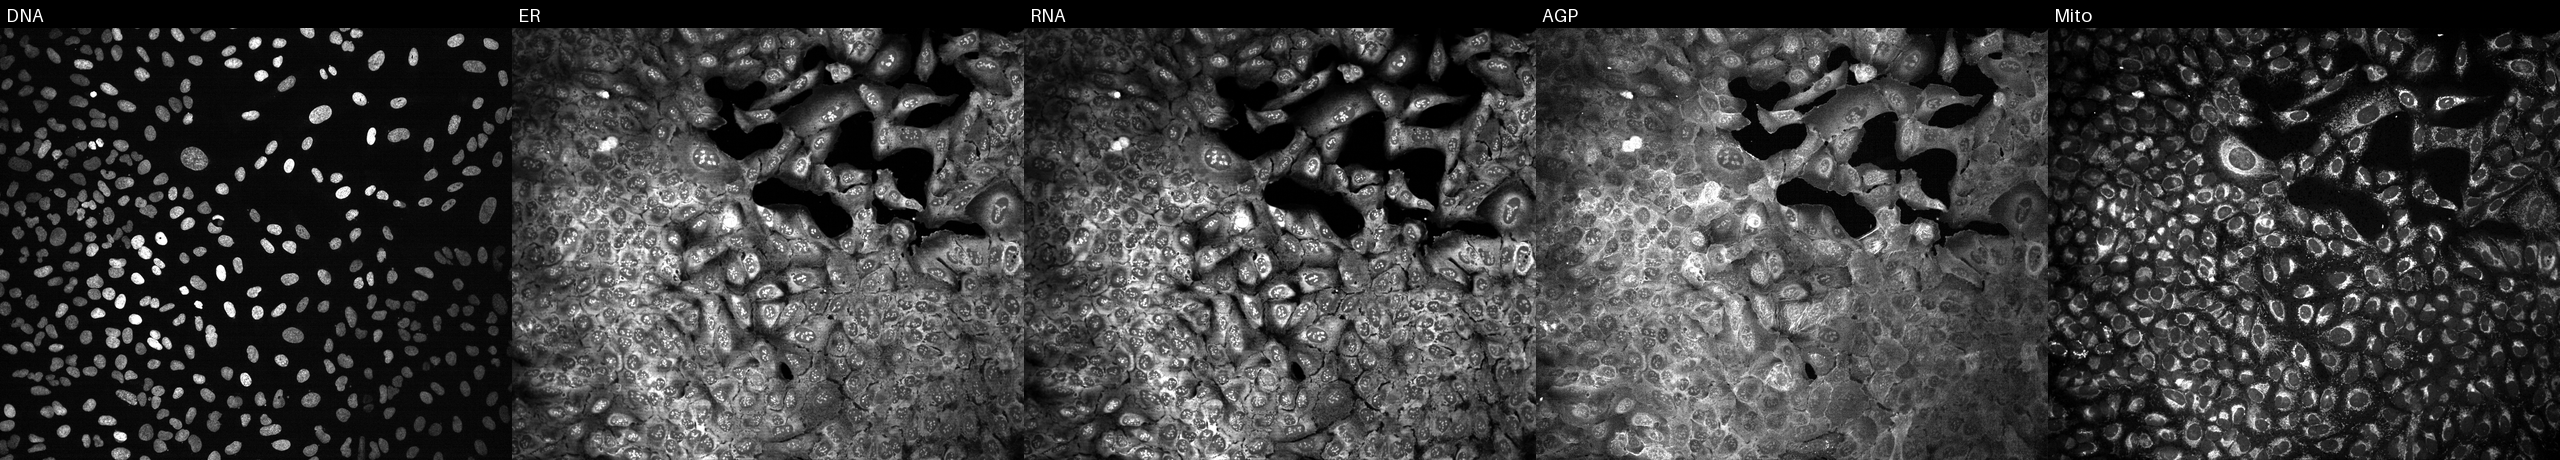
This image strip shows the five Cell Painting channels for a single field of U2OS cells following CRISPR knockout of ENPP3. Panels show, left to right, DNA (nuclei); ER (endoplasmic reticulum); RNA (nucleoli and cytoplasmic RNA); AGP (actin cytoskeleton, Golgi, and plasma membrane); Mito (mitochondria).